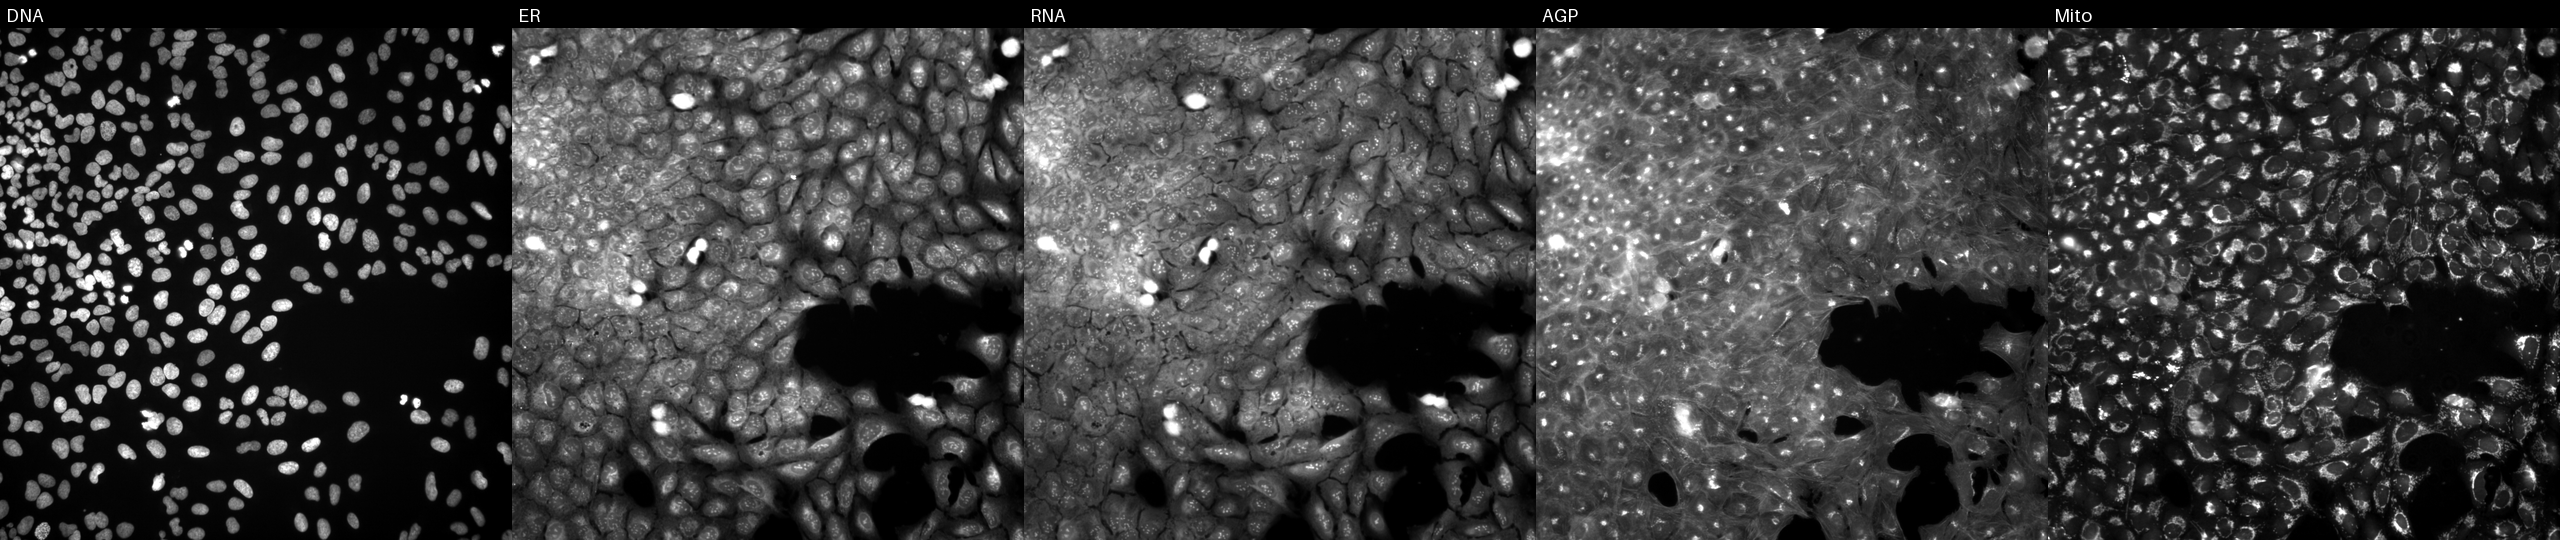
JUMP Cell Painting — COMPOUND plate. U2OS cells exposed to a small-molecule compound (JUMP id JCP2022_028182). From left to right: DNA (nuclei); ER (endoplasmic reticulum); RNA (nucleoli and cytoplasmic RNA); AGP (actin cytoskeleton, Golgi, and plasma membrane); Mito (mitochondria). Source 3, plate BR5867b3, well L08.